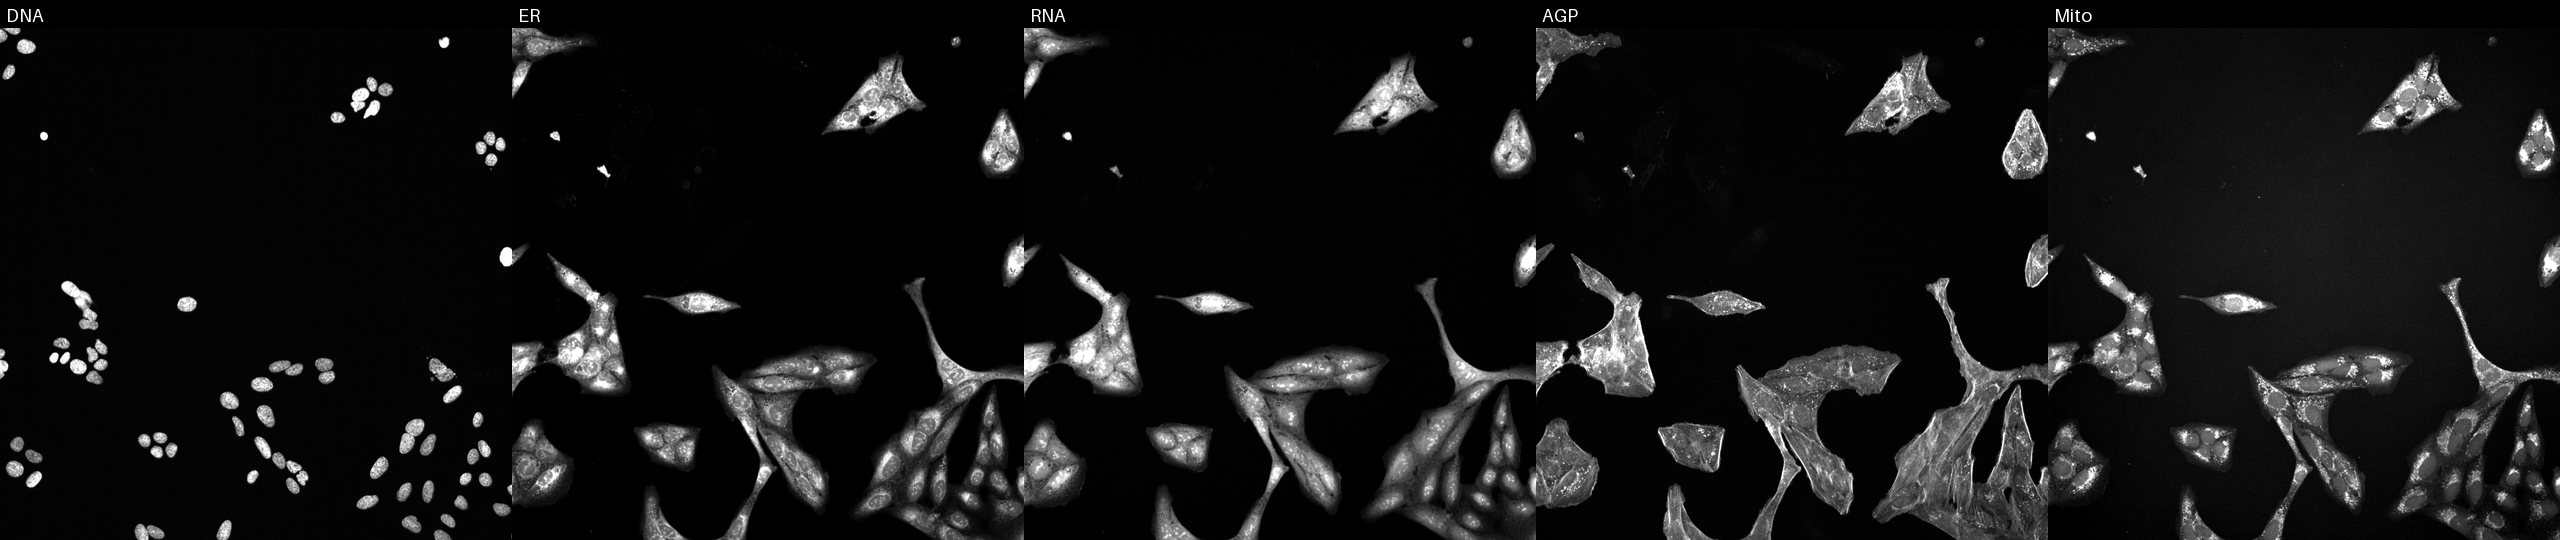
JUMP Cell Painting — TARGET2 plate. U2OS cells perturbed with a small-molecule compound (InChIKey VHHVPDKNKPNKHY-UHFFFAOYSA-N). Channels (left→right): DNA (nuclei); ER (endoplasmic reticulum); RNA (nucleoli and cytoplasmic RNA); AGP (actin cytoskeleton, Golgi, and plasma membrane); Mito (mitochondria).